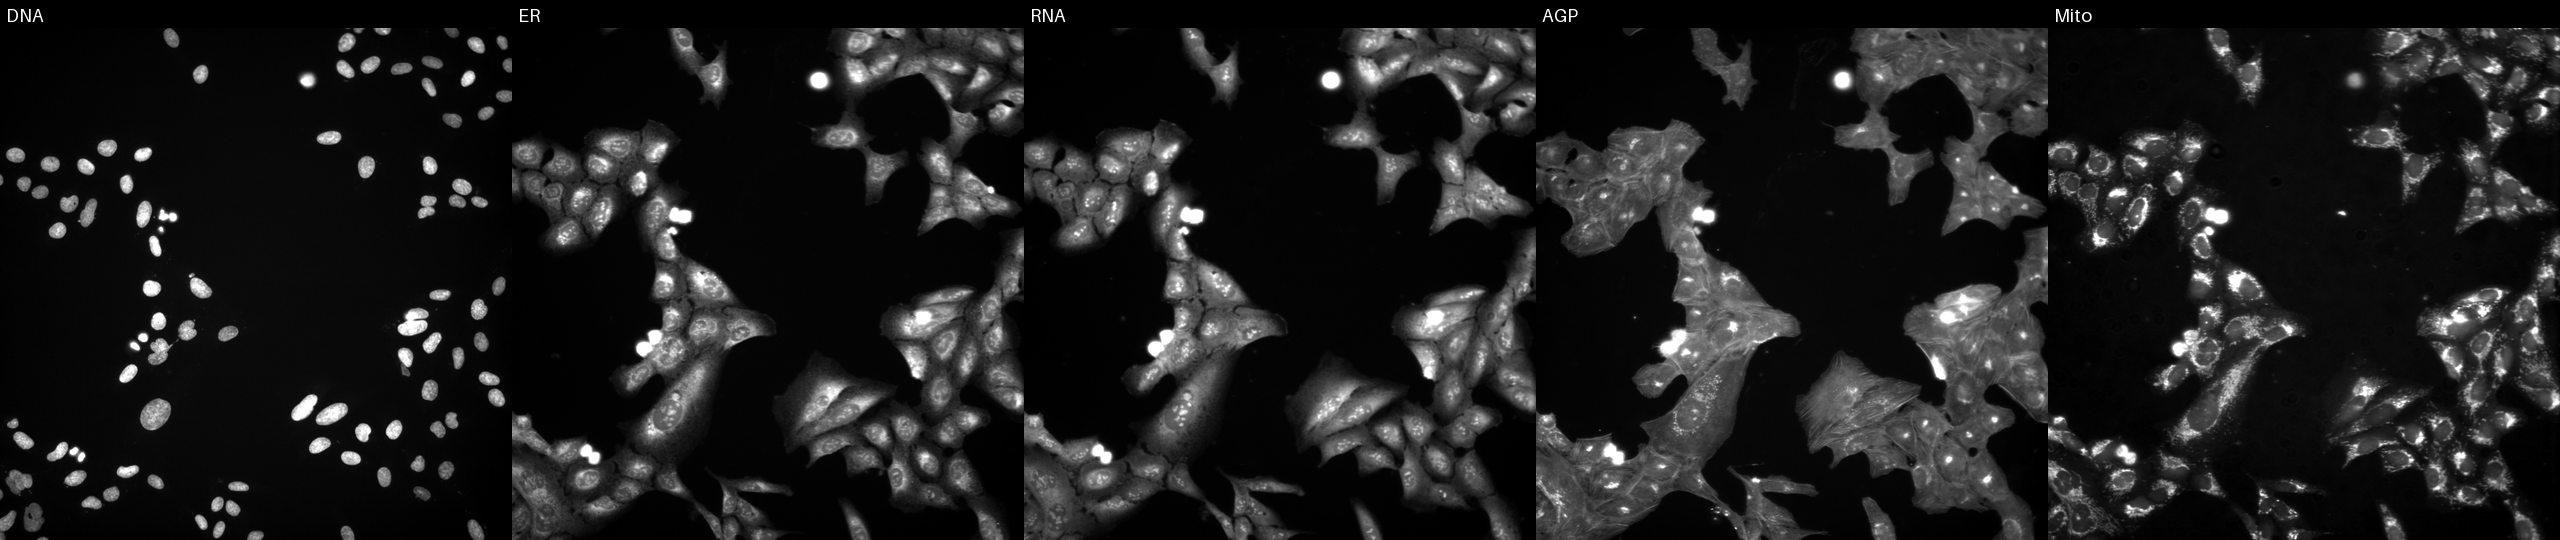
U2OS cells, Cell Painting assay, exposed to a small-molecule compound (InChIKey HOIJNJMZFIVZDO-UHFFFAOYSA-N) [SMILES: CCC(C)n1c(NC(=O)c2ccc(Br)o2)c(C#N)c2nc3ccccc3nc21] (JUMP id JCP2022_031510). The five panels, left to right, show DNA, ER, RNA, AGP, and Mito. Each panel is percentile-stretched 16-bit fluorescence. Source 3, plate BR5867a3, well O22.